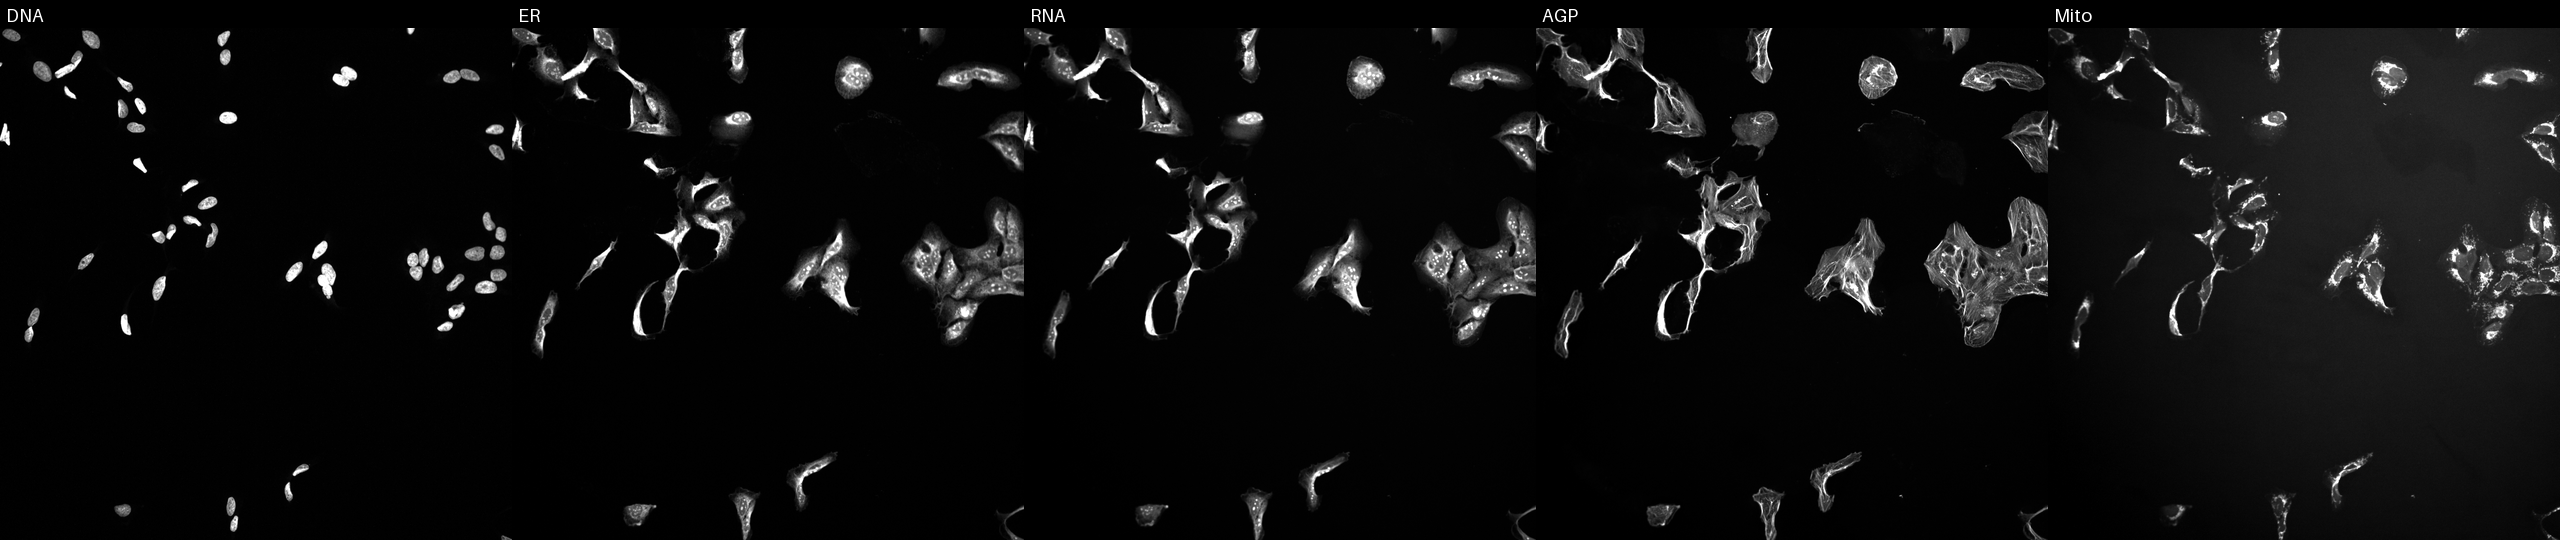
This image strip shows the five Cell Painting channels for a single field of U2OS cells treated with a small-molecule compound (InChIKey WYWHKKSPHMUBEB-UHFFFAOYSA-N). The five panels, left to right, show DNA (nuclei); ER (endoplasmic reticulum); RNA (nucleoli and cytoplasmic RNA); AGP (actin cytoskeleton, Golgi, and plasma membrane); Mito (mitochondria).